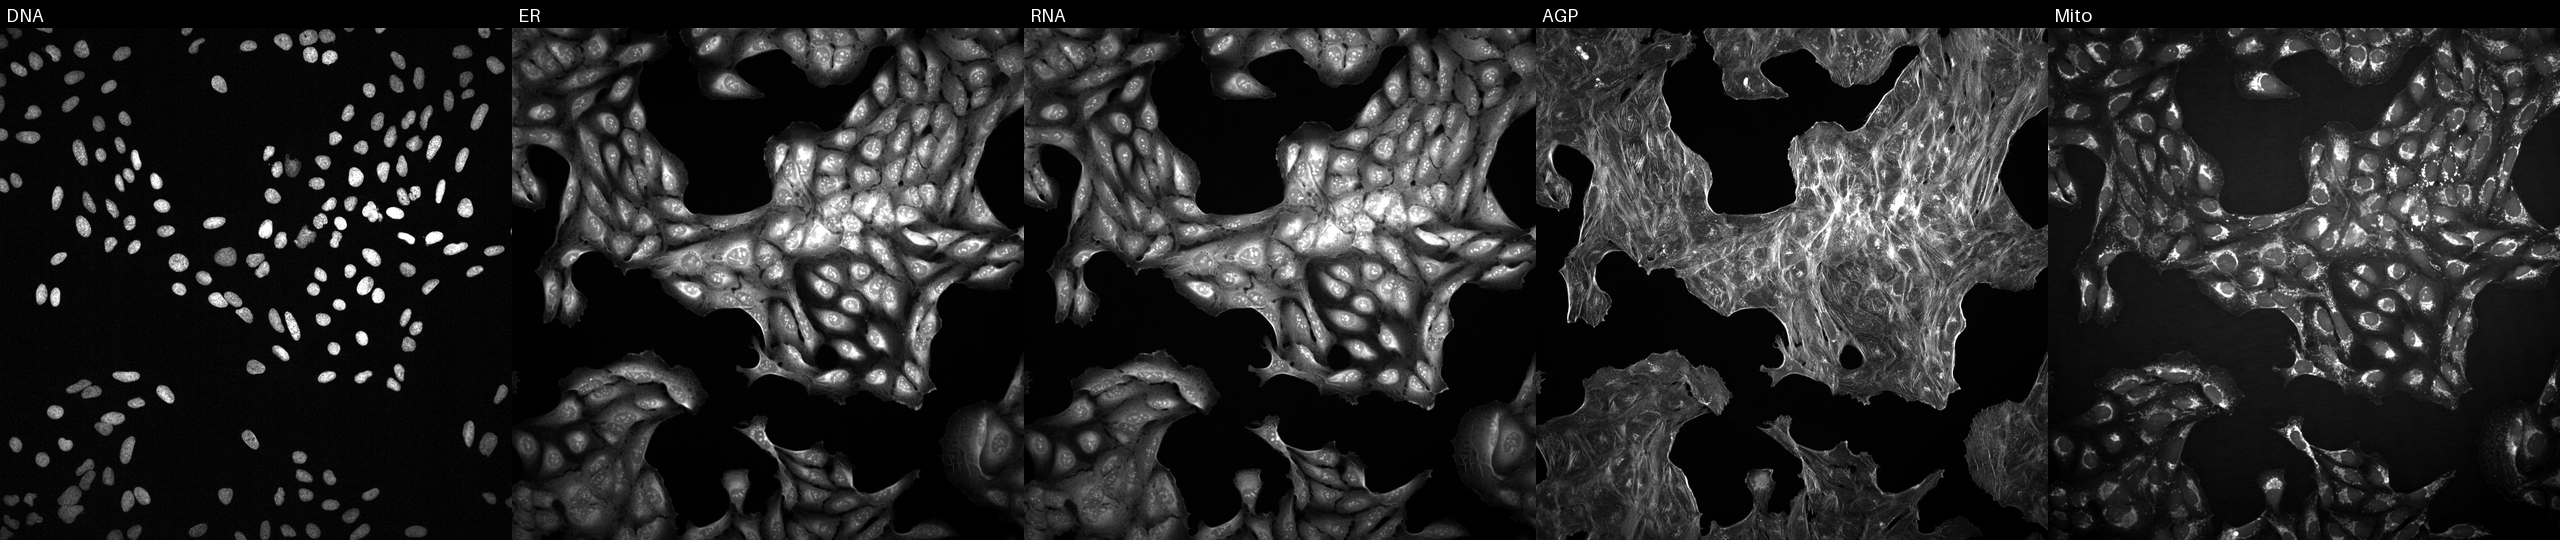
From left to right: DNA (nuclei); ER (endoplasmic reticulum); RNA (nucleoli and cytoplasmic RNA); AGP (actin cytoskeleton, Golgi, and plasma membrane); Mito (mitochondria). U2OS osteosarcoma cells treated with a small-molecule compound [SMILES: CC(C(=O)N=c1[nH]c2ccc(F)cc2s1)n1c(O)c2c(c1O)CC=CC2] (JUMP id JCP2022_014277). Cell Painting assay, JUMP-CP dataset.